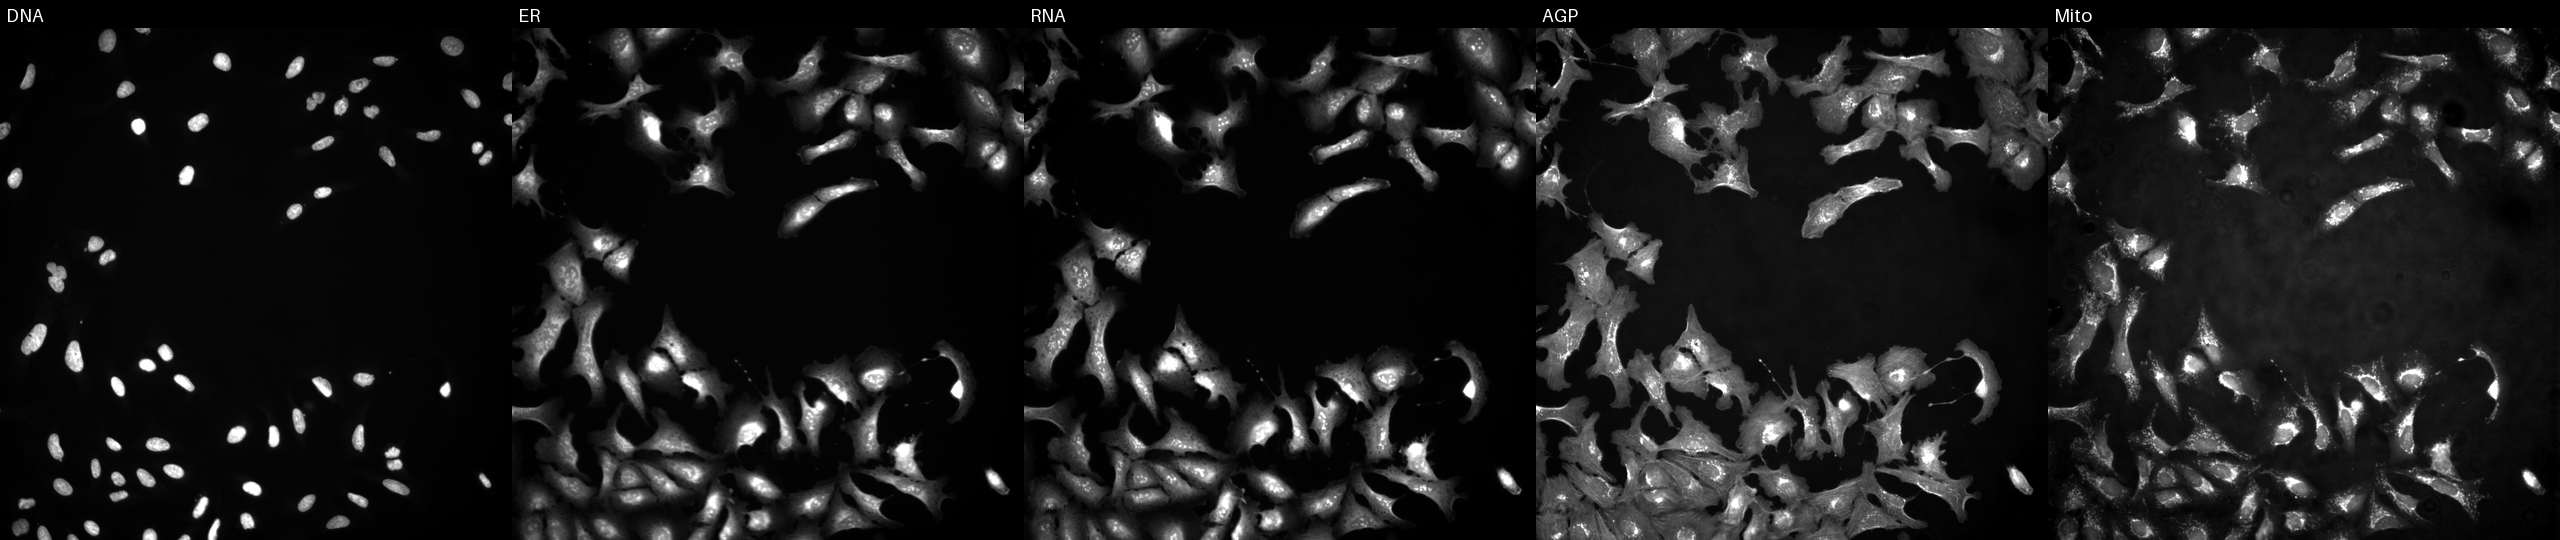
U2OS cells, Cell Painting assay, with PRPF4B overexpressed (ORF) (JUMP id JCP2022_914345). From left to right: DNA, ER, RNA, AGP, and Mito. Each panel is percentile-stretched 16-bit fluorescence.